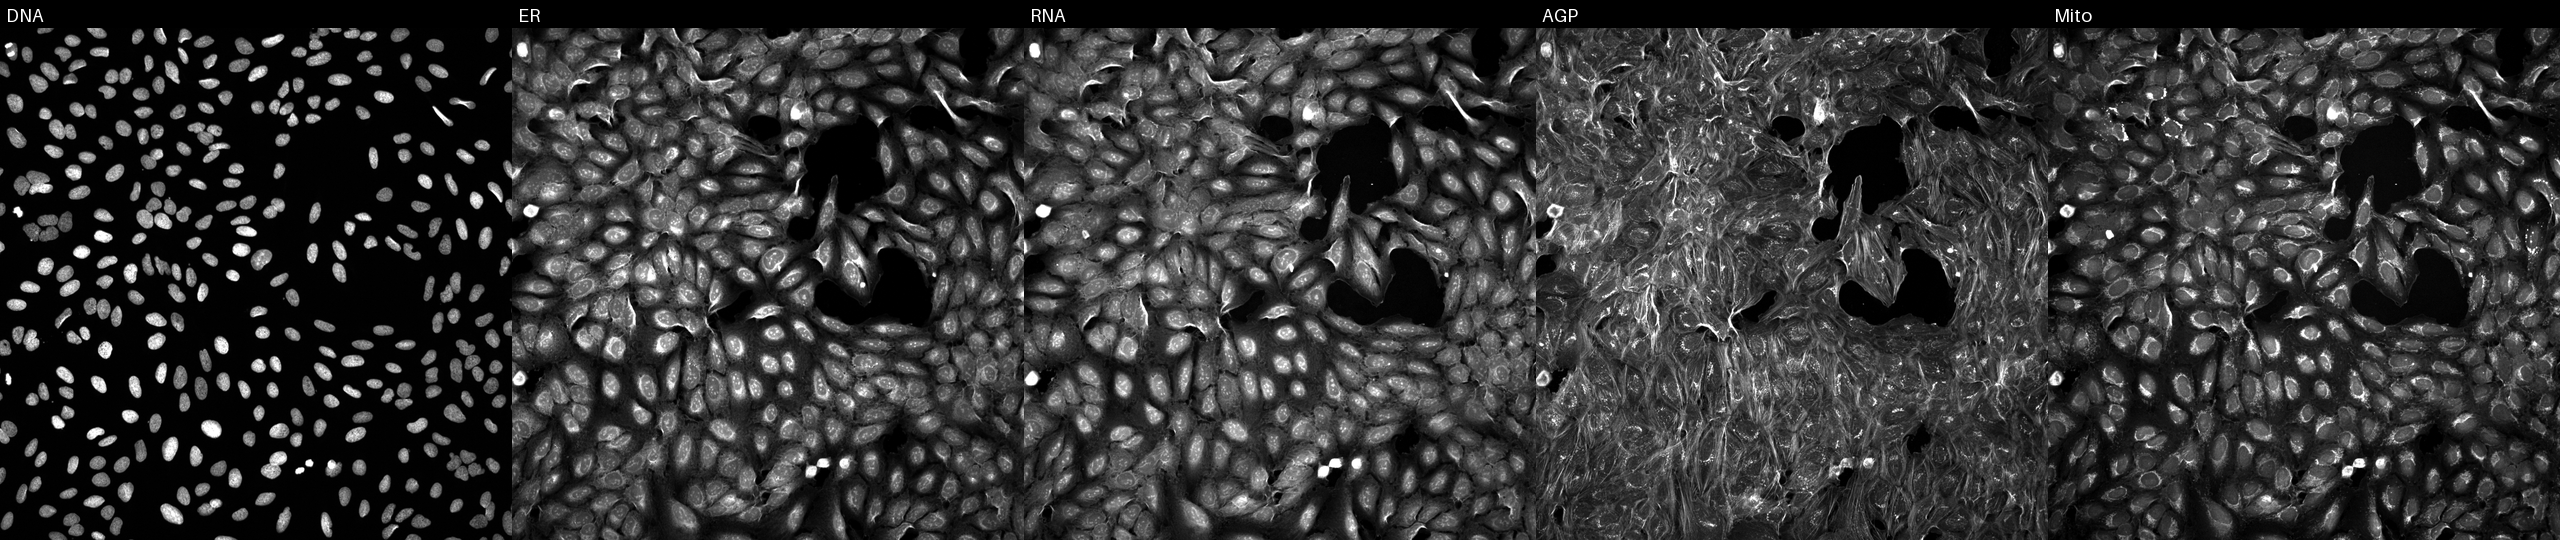
Five-channel Cell Painting image of U2OS cells exposed to a small-molecule compound (InChIKey MQQNFDZXWVTQEH-UHFFFAOYSA-N). The five panels, left to right, show DNA, ER, RNA, AGP, and Mito.